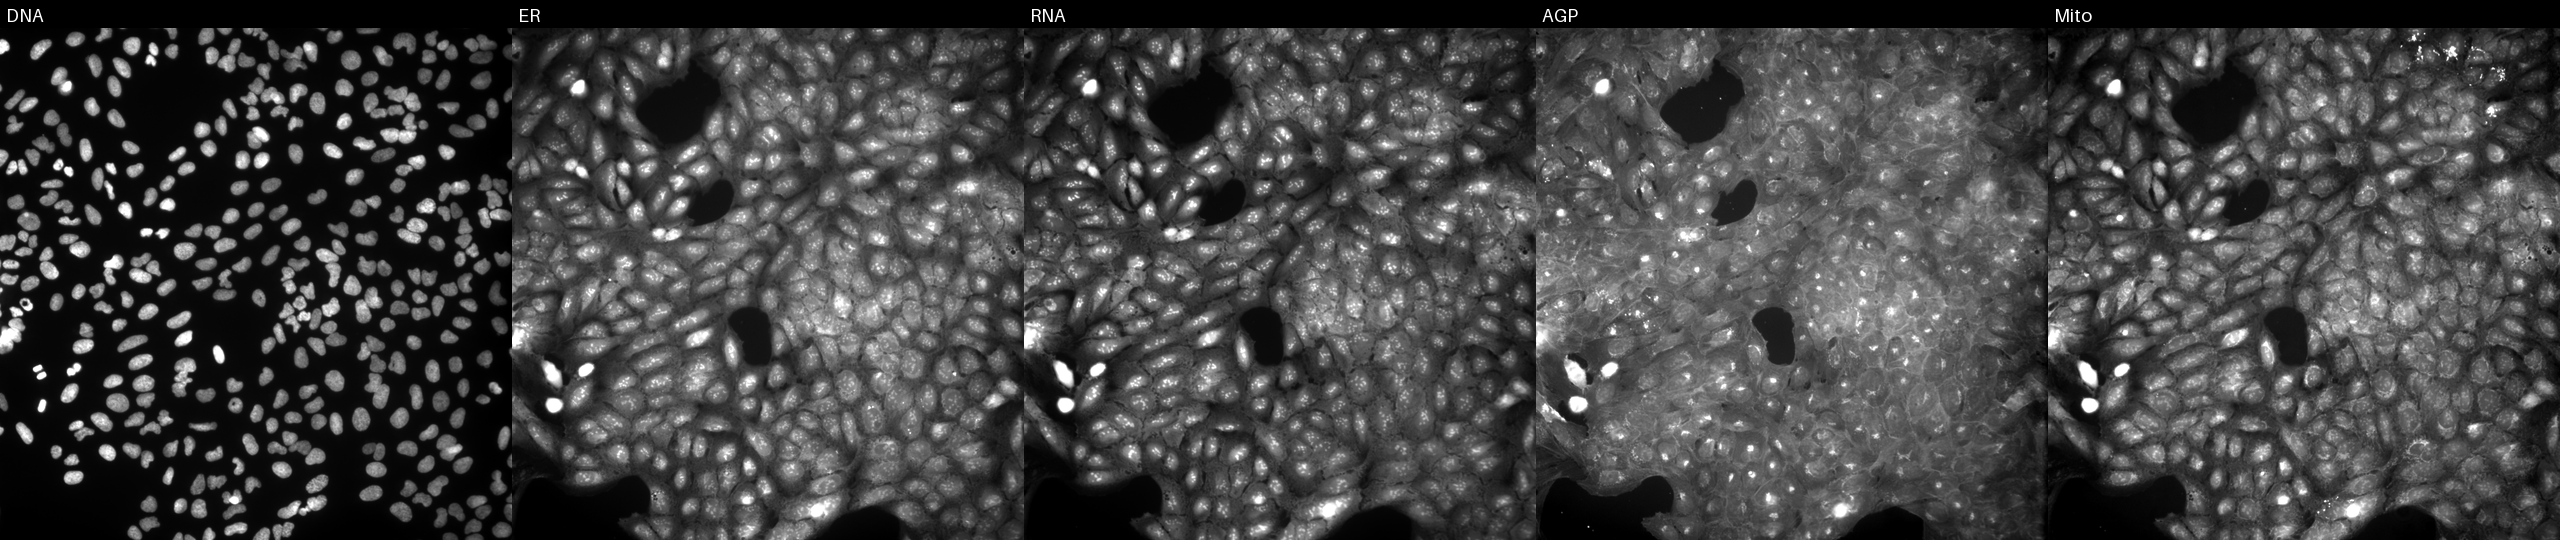
From left to right: Hoechst 33342, concanavalin A, SYTO 14, phalloidin and WGA, MitoTracker. U2OS osteosarcoma cells treated with DMSO vehicle only (negative control). Cell Painting assay, JUMP-CP dataset. Source 9, plate GR00003381, well J26.